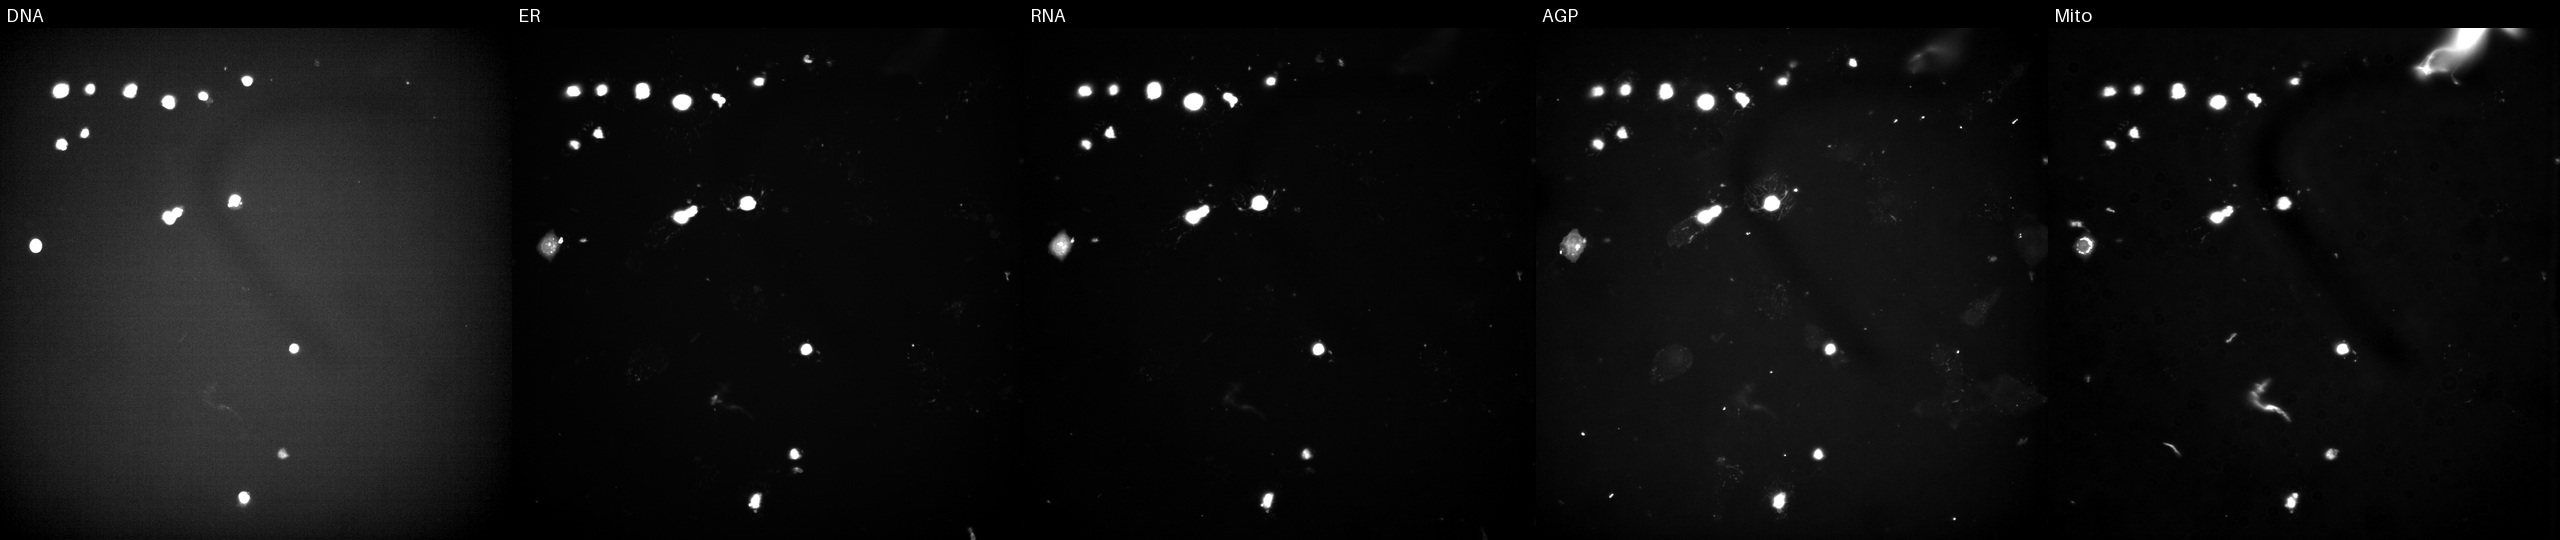
U2OS cells, Cell Painting assay, exposed to a small-molecule compound (InChIKey RXWNCPJZOCPEPQ-UHFFFAOYSA-N) (JUMP id JCP2022_081430). The five panels, left to right, show Hoechst 33342, concanavalin A, SYTO 14, phalloidin and WGA, MitoTracker. Each panel is percentile-stretched 16-bit fluorescence.